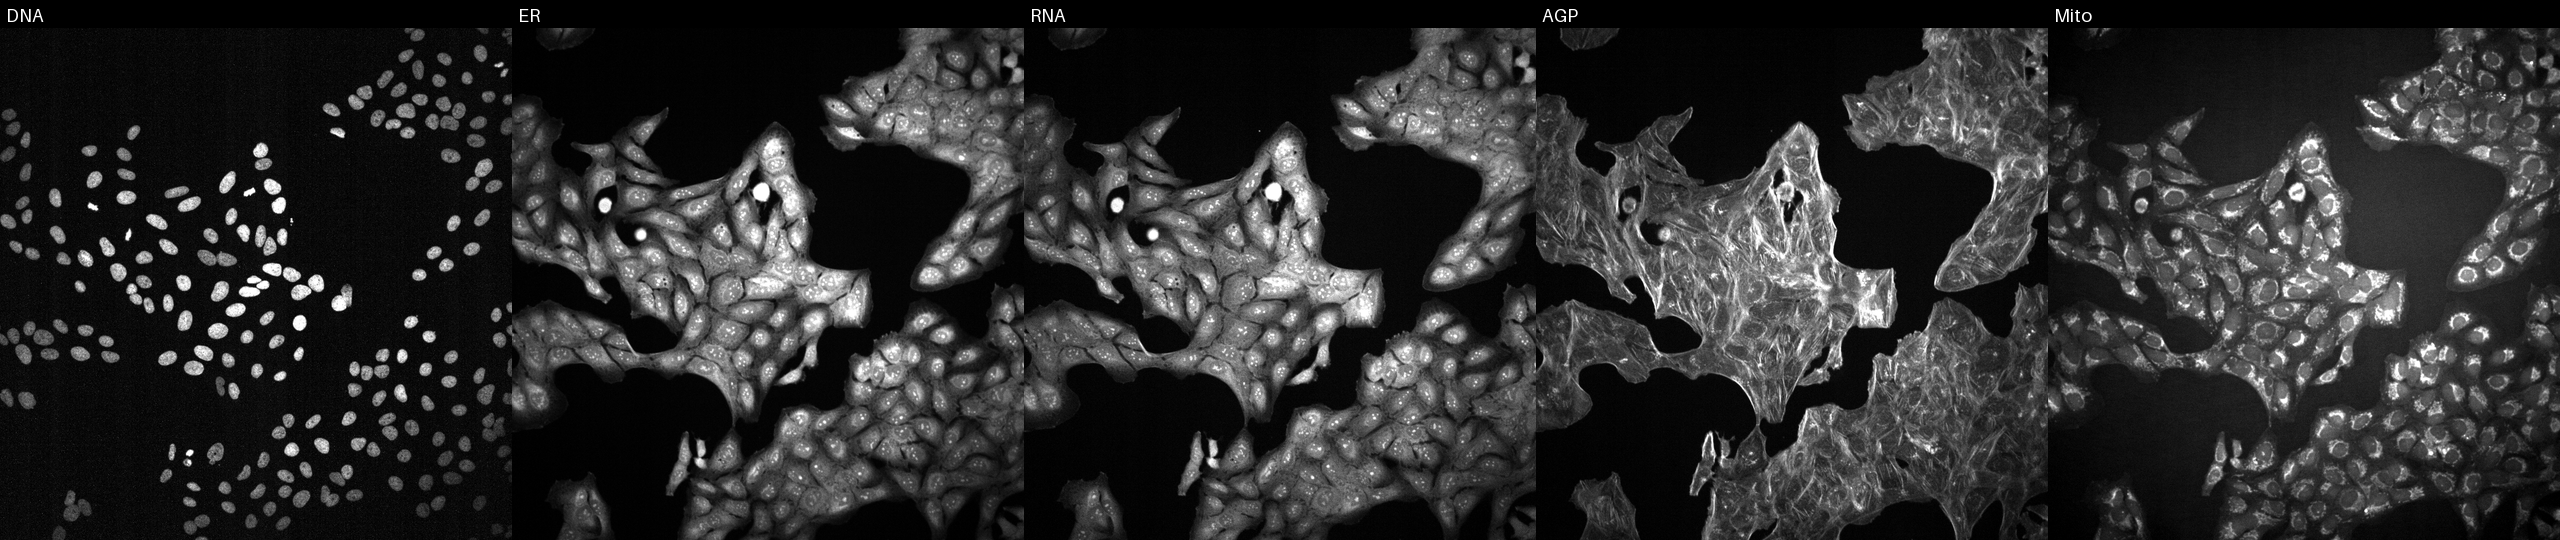
This image strip shows the five Cell Painting channels for a single field of U2OS cells perturbed with a small-molecule compound (JUMP id JCP2022_068634). Channels (left→right): Hoechst 33342, concanavalin A, SYTO 14, phalloidin and WGA, MitoTracker.